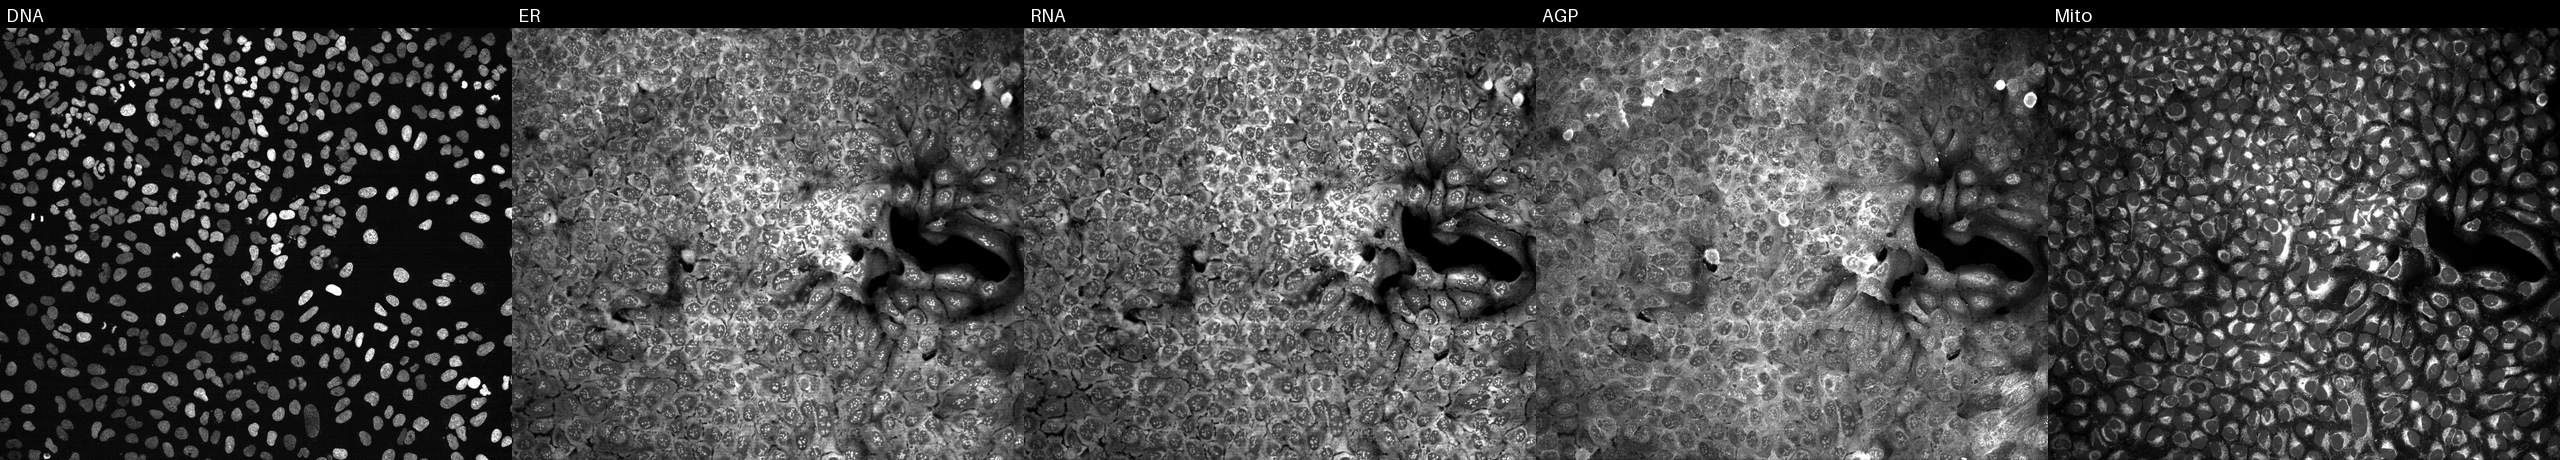
Panels show, left to right, Hoechst 33342, concanavalin A, SYTO 14, phalloidin and WGA, MitoTracker. U2OS osteosarcoma cells CRISPR-edited to disrupt BCL2 (JUMP id JCP2022_800841). Cell Painting assay, JUMP-CP dataset.